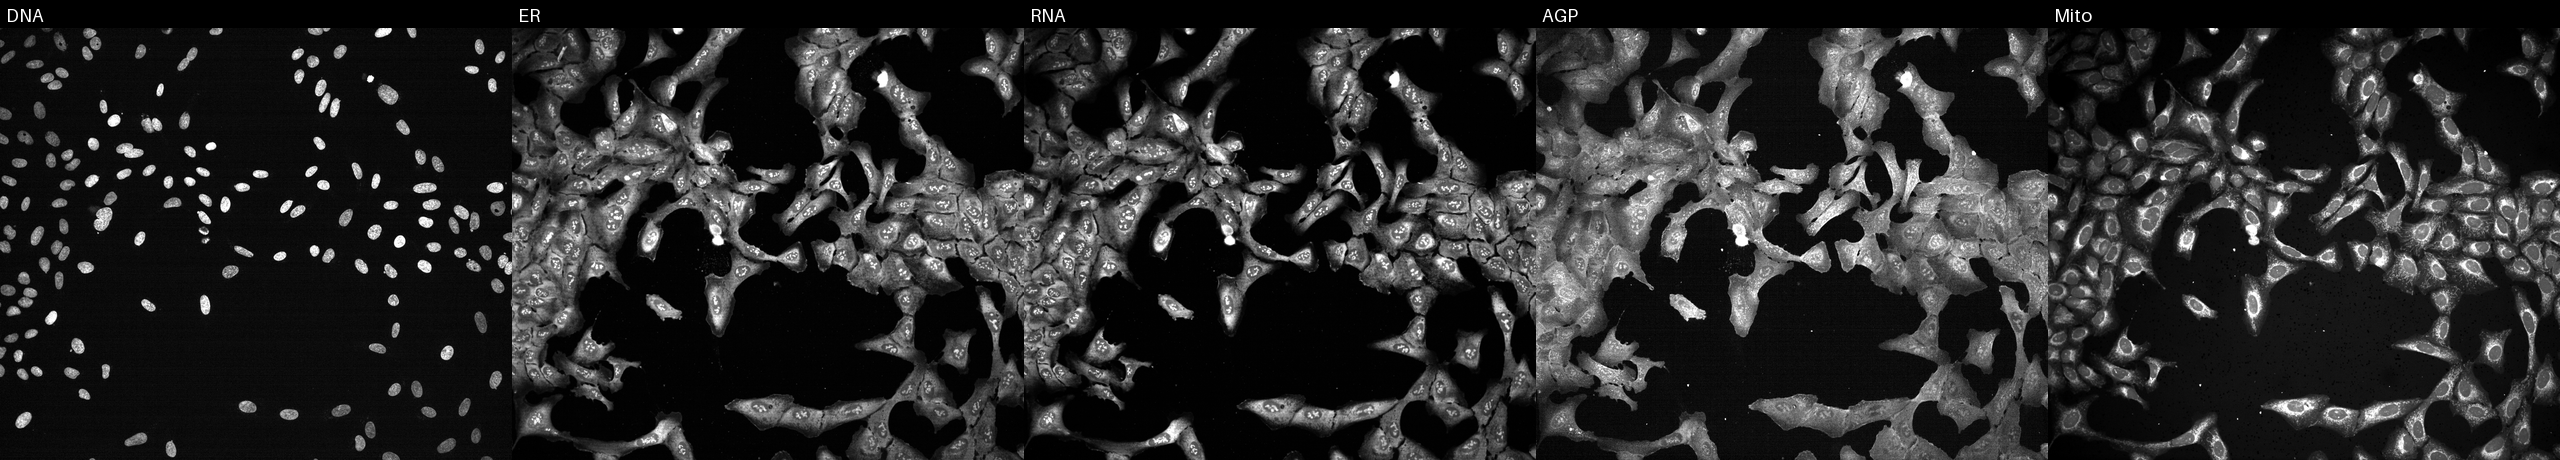
This image strip shows the five Cell Painting channels for a single field of U2OS cells following CRISPR knockout of AMD1 (JUMP id JCP2022_800436). Panels show, left to right, DNA (nuclei); ER (endoplasmic reticulum); RNA (nucleoli and cytoplasmic RNA); AGP (actin cytoskeleton, Golgi, and plasma membrane); Mito (mitochondria).